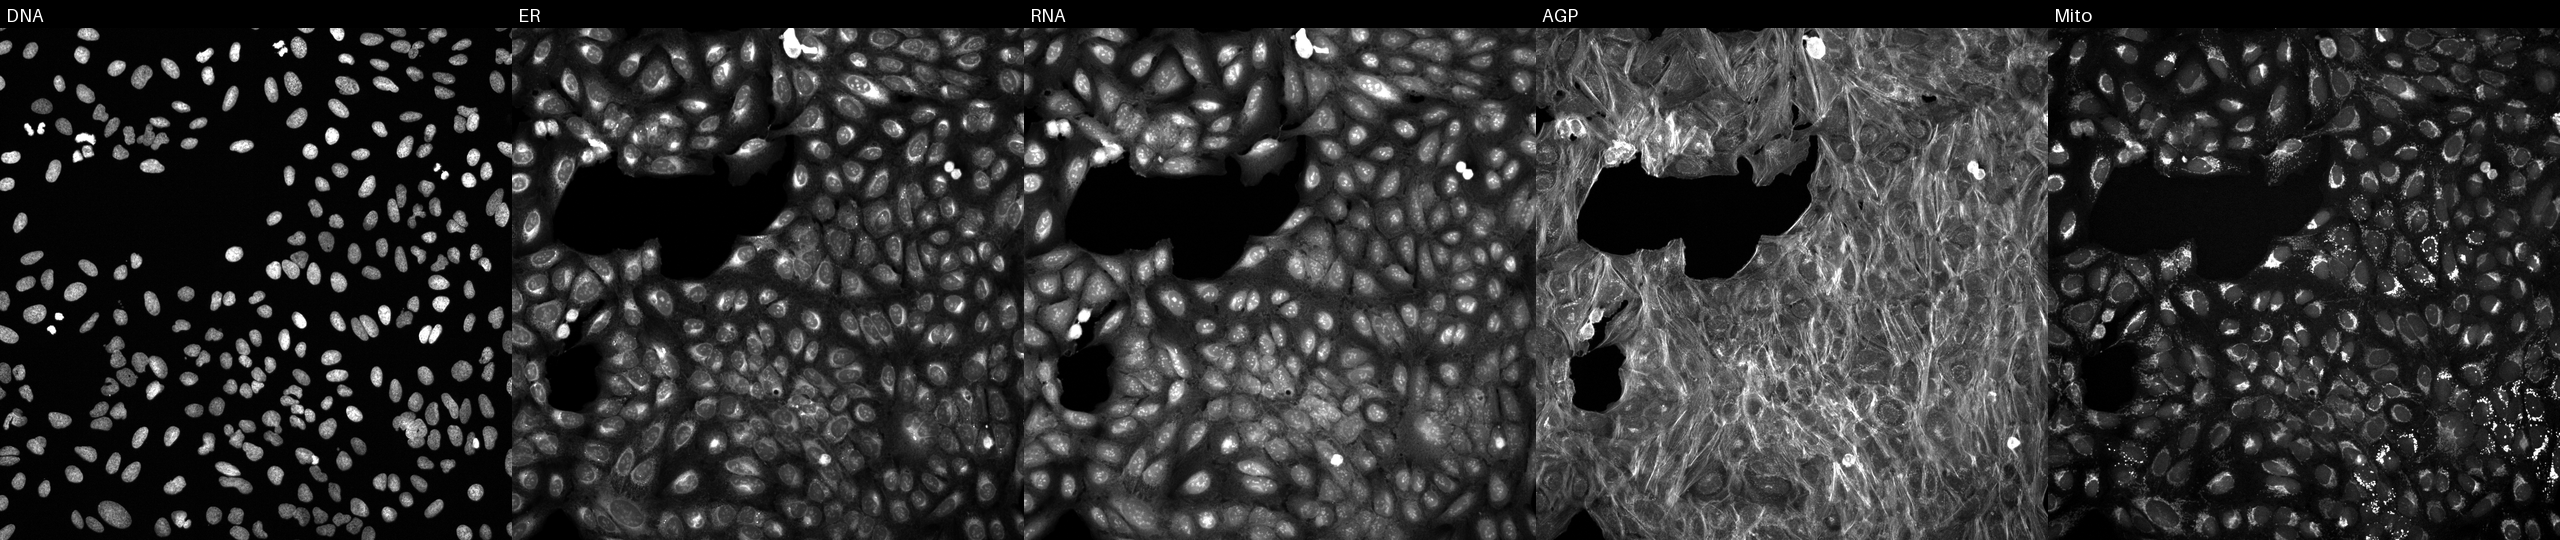
The five panels, left to right, show Hoechst 33342, concanavalin A, SYTO 14, phalloidin and WGA, MitoTracker. U2OS osteosarcoma cells treated with a small-molecule compound (InChIKey XNOPRXBHLZRZKH-UHFFFAOYSA-N) (JUMP id JCP2022_104794). Cell Painting assay, JUMP-CP dataset.